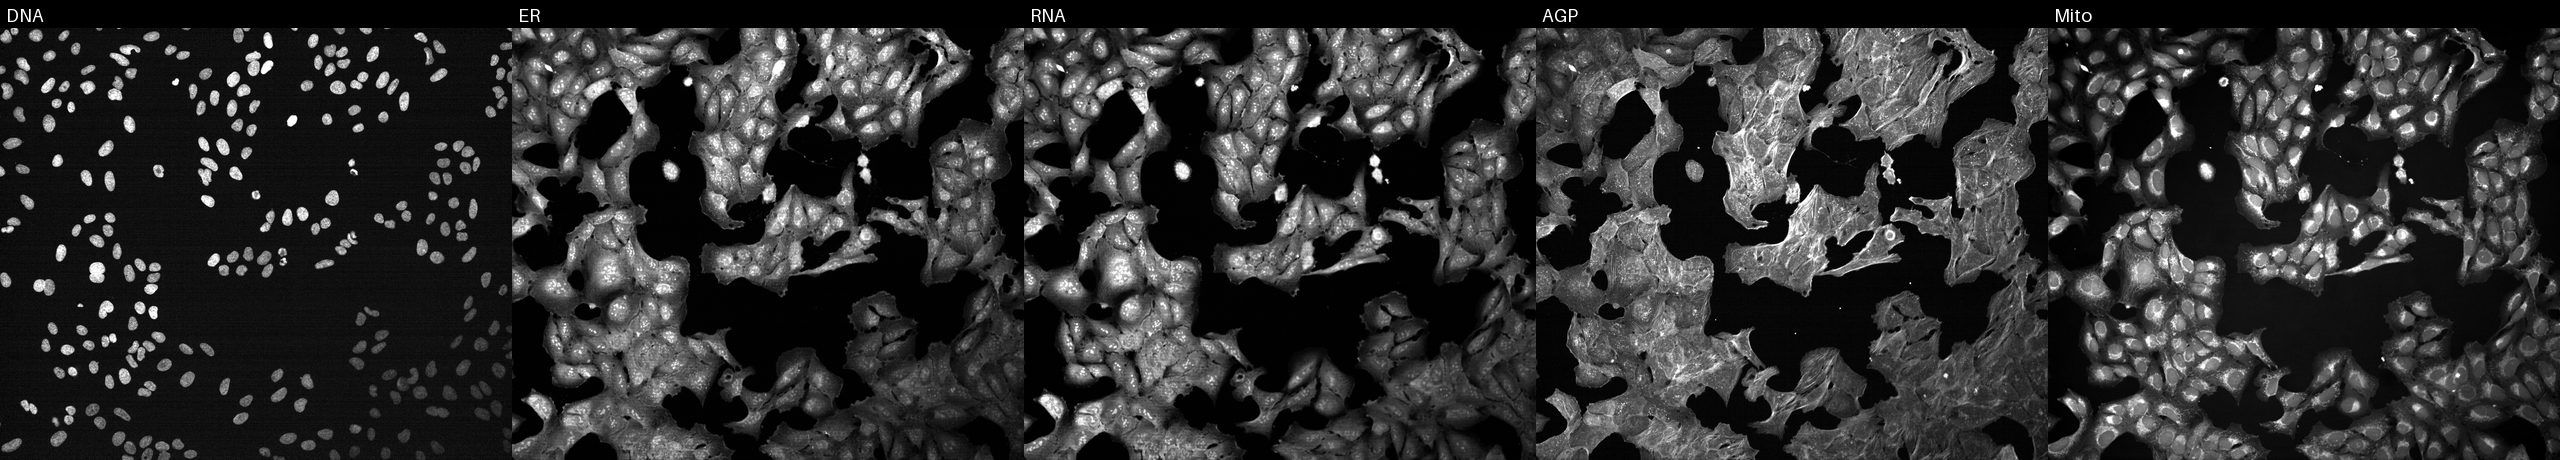
High-content fluorescence microscopy (Cell Painting). Cell line: U2OS. Perturbation: perturbed with a small-molecule compound (InChIKey PBBGSZCBWVPOOL-UHFFFAOYSA-N). From left to right: Hoechst 33342, concanavalin A, SYTO 14, phalloidin and WGA, MitoTracker.